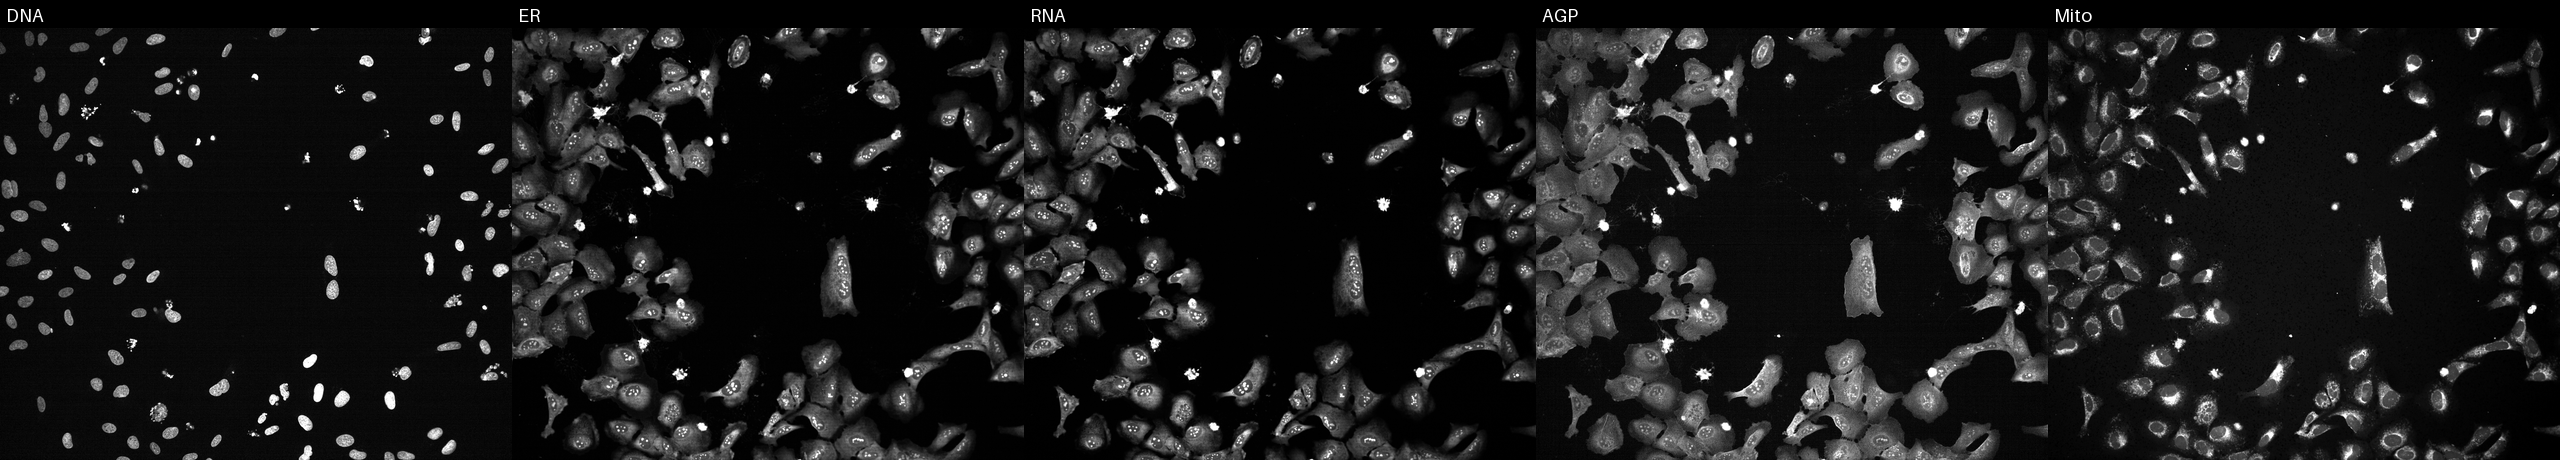
This image strip shows the five Cell Painting channels for a single field of U2OS cells treated with TC-S-7004 (positive-control compound) (JUMP id JCP2022_012818). Panels show, left to right, DNA, ER, RNA, AGP, and Mito.